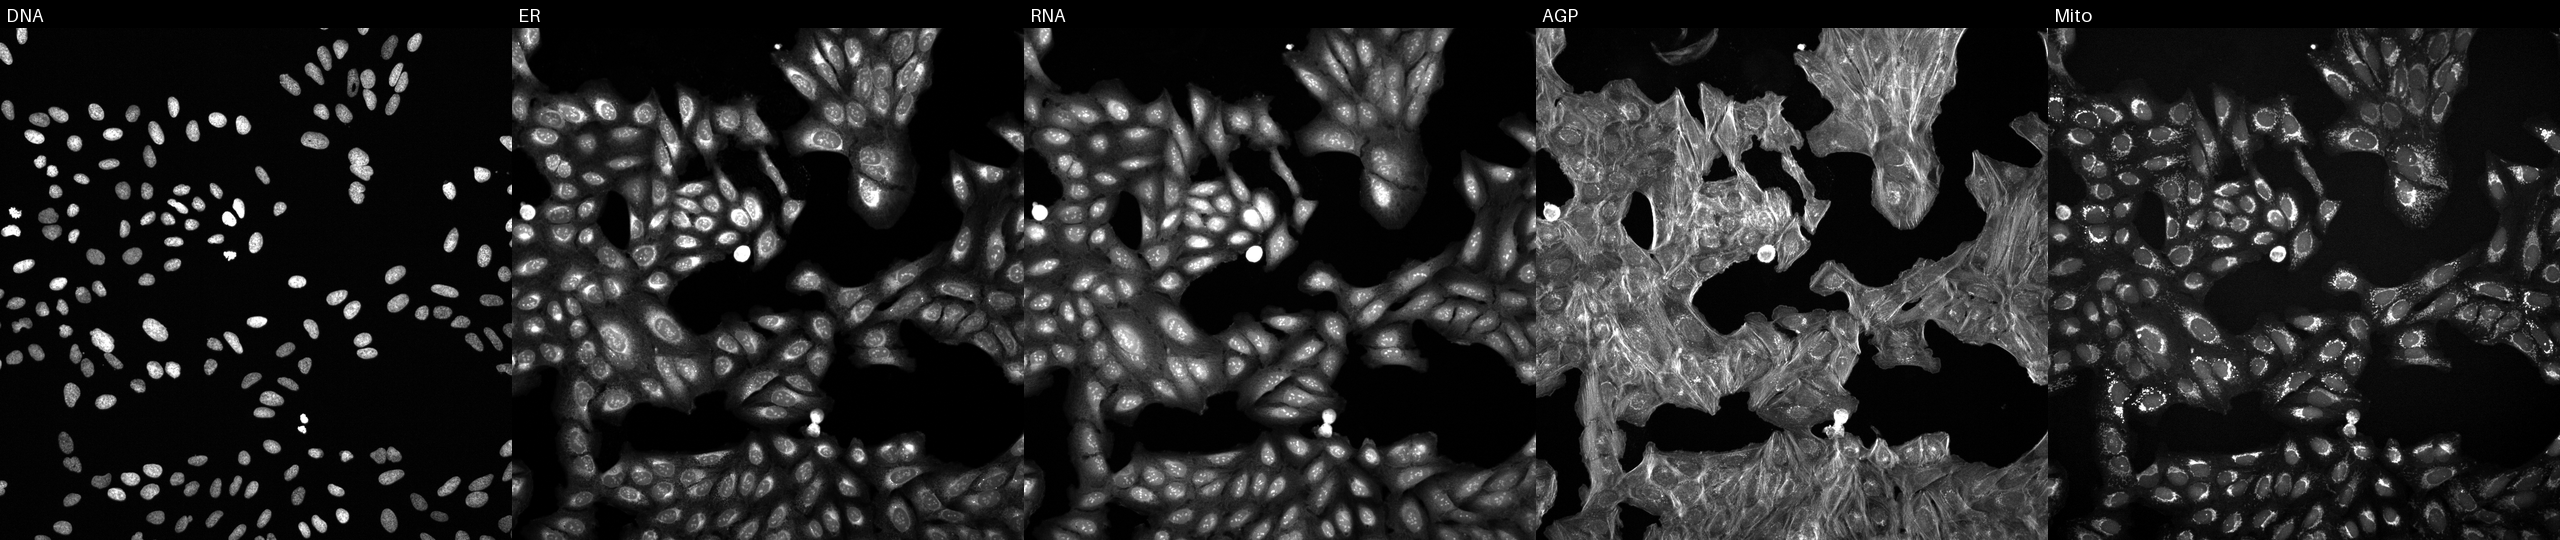
High-content fluorescence microscopy (Cell Painting). Cell line: U2OS. Perturbation: treated with a small-molecule compound. Channels (left→right): Hoechst 33342, concanavalin A, SYTO 14, phalloidin and WGA, MitoTracker.